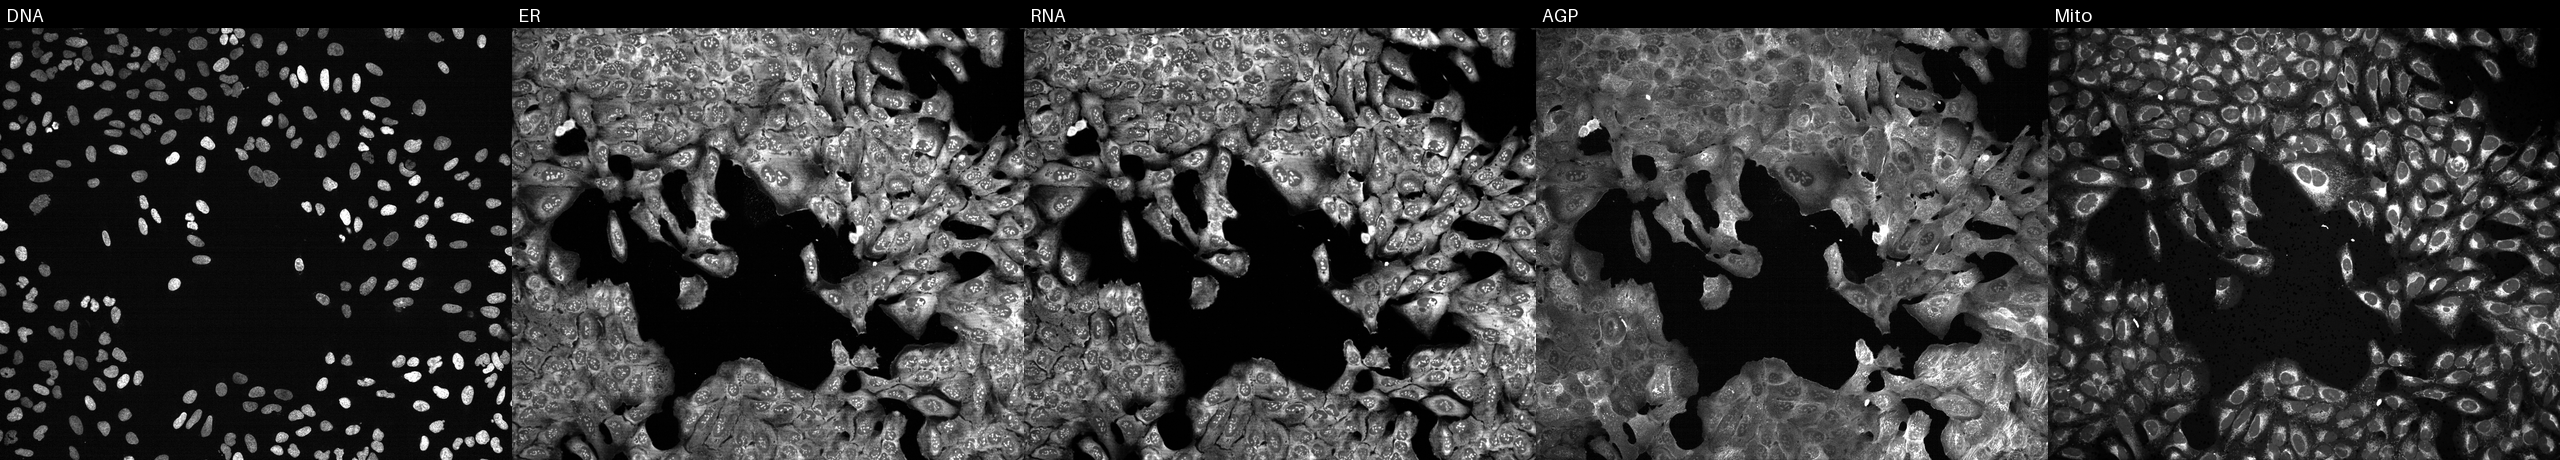
Panels show, left to right, Hoechst 33342, concanavalin A, SYTO 14, phalloidin and WGA, MitoTracker. U2OS osteosarcoma cells following CRISPR knockout of MTRF1 (JUMP id JCP2022_804330). Cell Painting assay, JUMP-CP dataset.